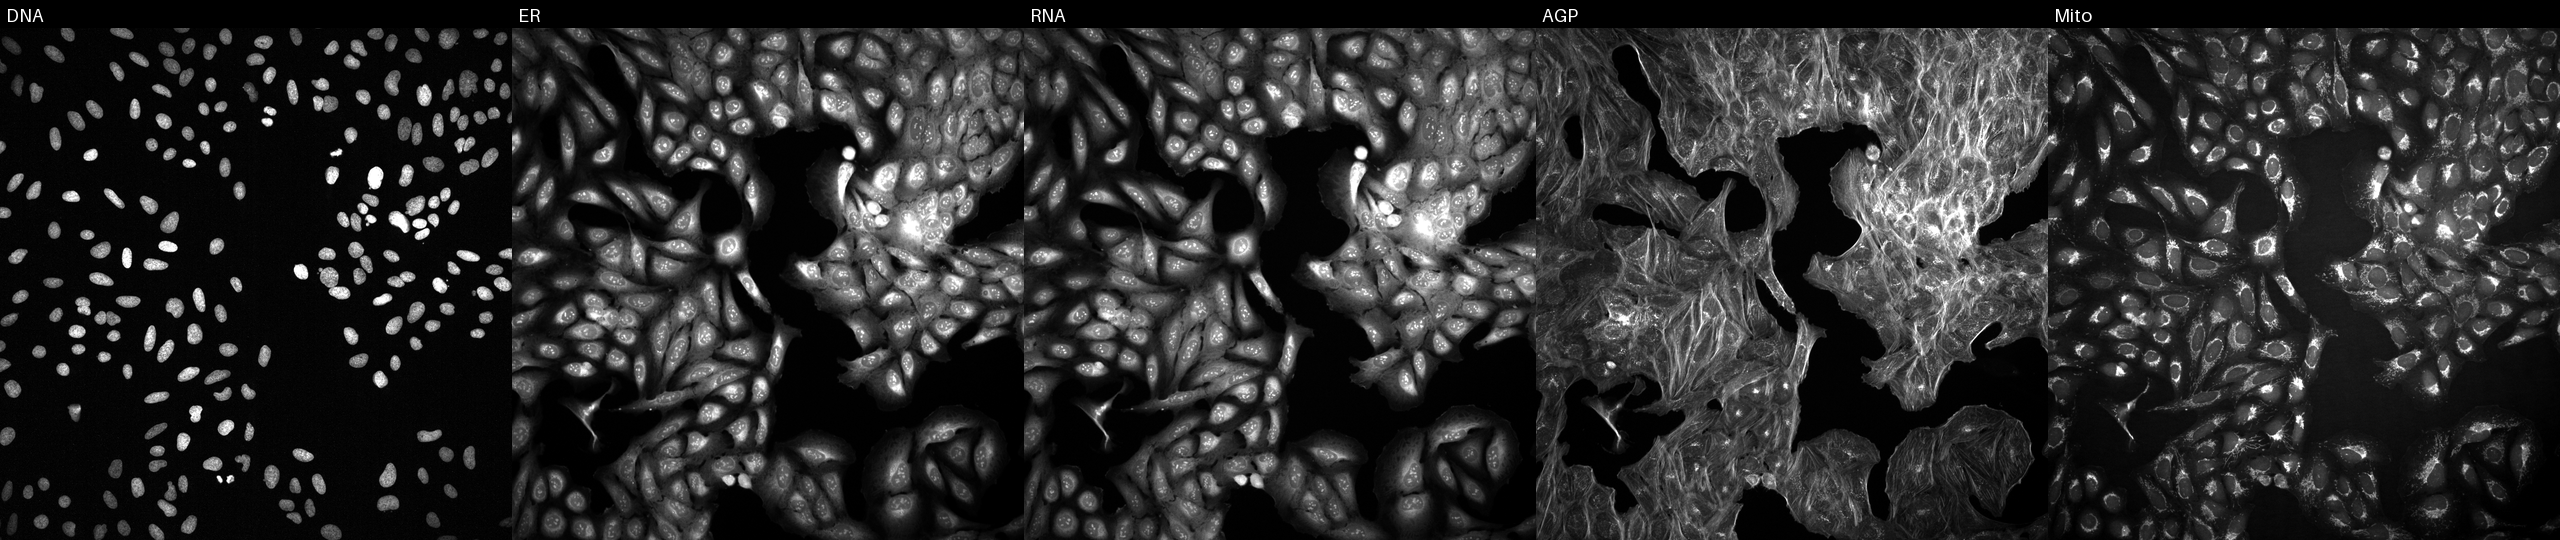
This image strip shows the five Cell Painting channels for a single field of U2OS cells exposed to a small-molecule compound (InChIKey JLHFUTORJJIPAH-UHFFFAOYSA-N) (JUMP id JCP2022_040531). Channels (left→right): Hoechst 33342, concanavalin A, SYTO 14, phalloidin and WGA, MitoTracker. Source 2, plate 1053601763, well I15.